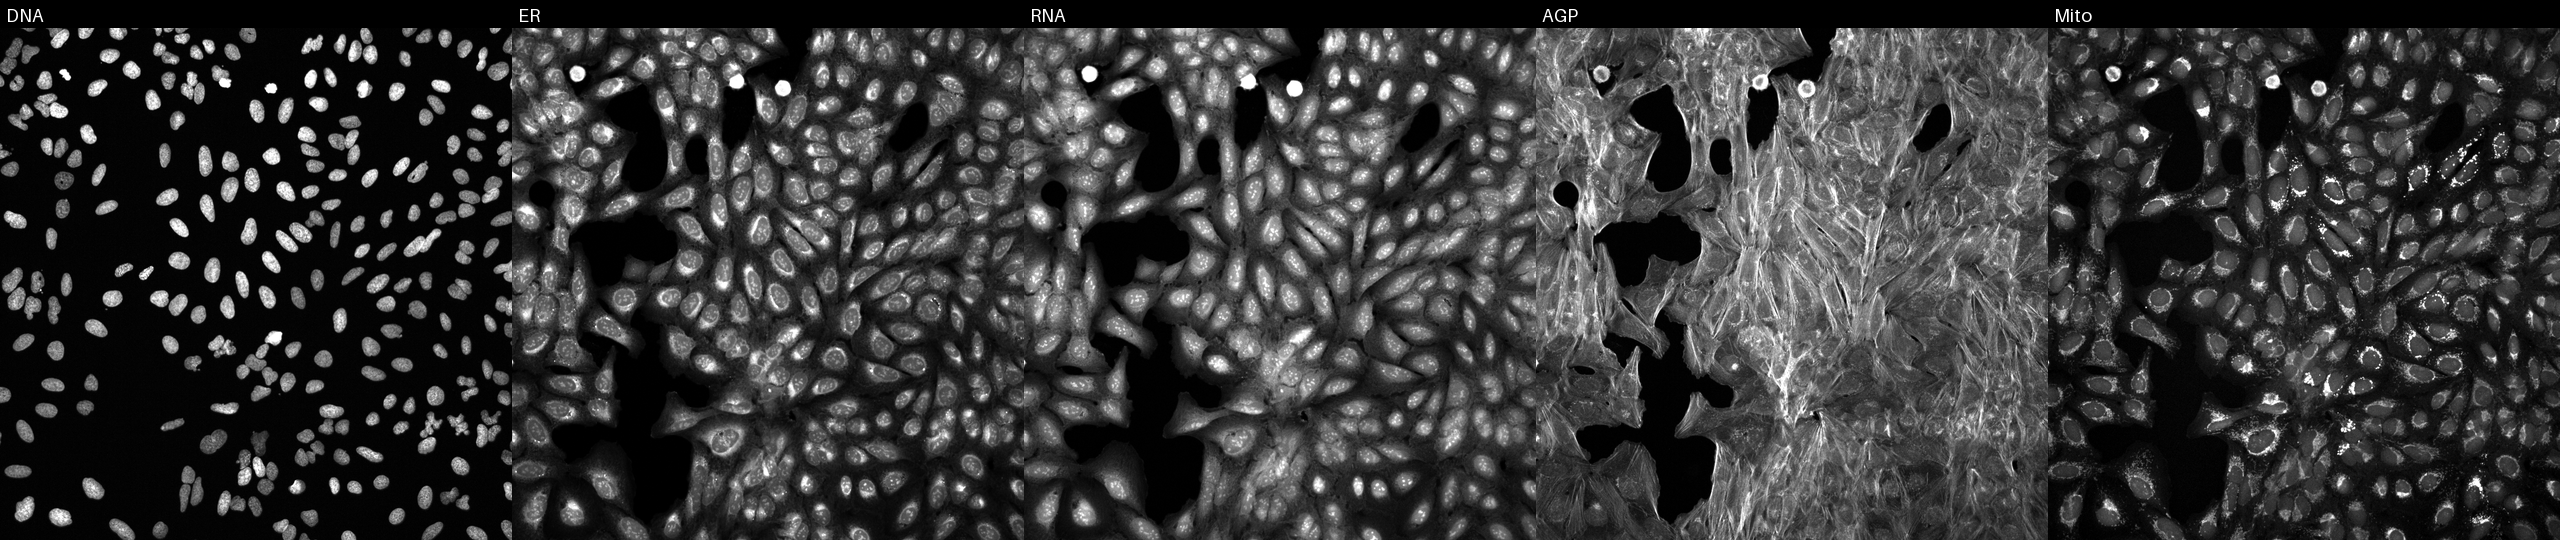
Five-channel Cell Painting image of U2OS cells perturbed with a small-molecule compound (InChIKey PDDIWPTXSRZSMJ-UHFFFAOYSA-N) [SMILES: CCOc1ccc(SCC(=O)Nc2ccc(N3CCOCC3)nc2)cc1]. The five panels, left to right, show DNA (nuclei); ER (endoplasmic reticulum); RNA (nucleoli and cytoplasmic RNA); AGP (actin cytoskeleton, Golgi, and plasma membrane); Mito (mitochondria). Source 6, plate 110000293083, well N11.